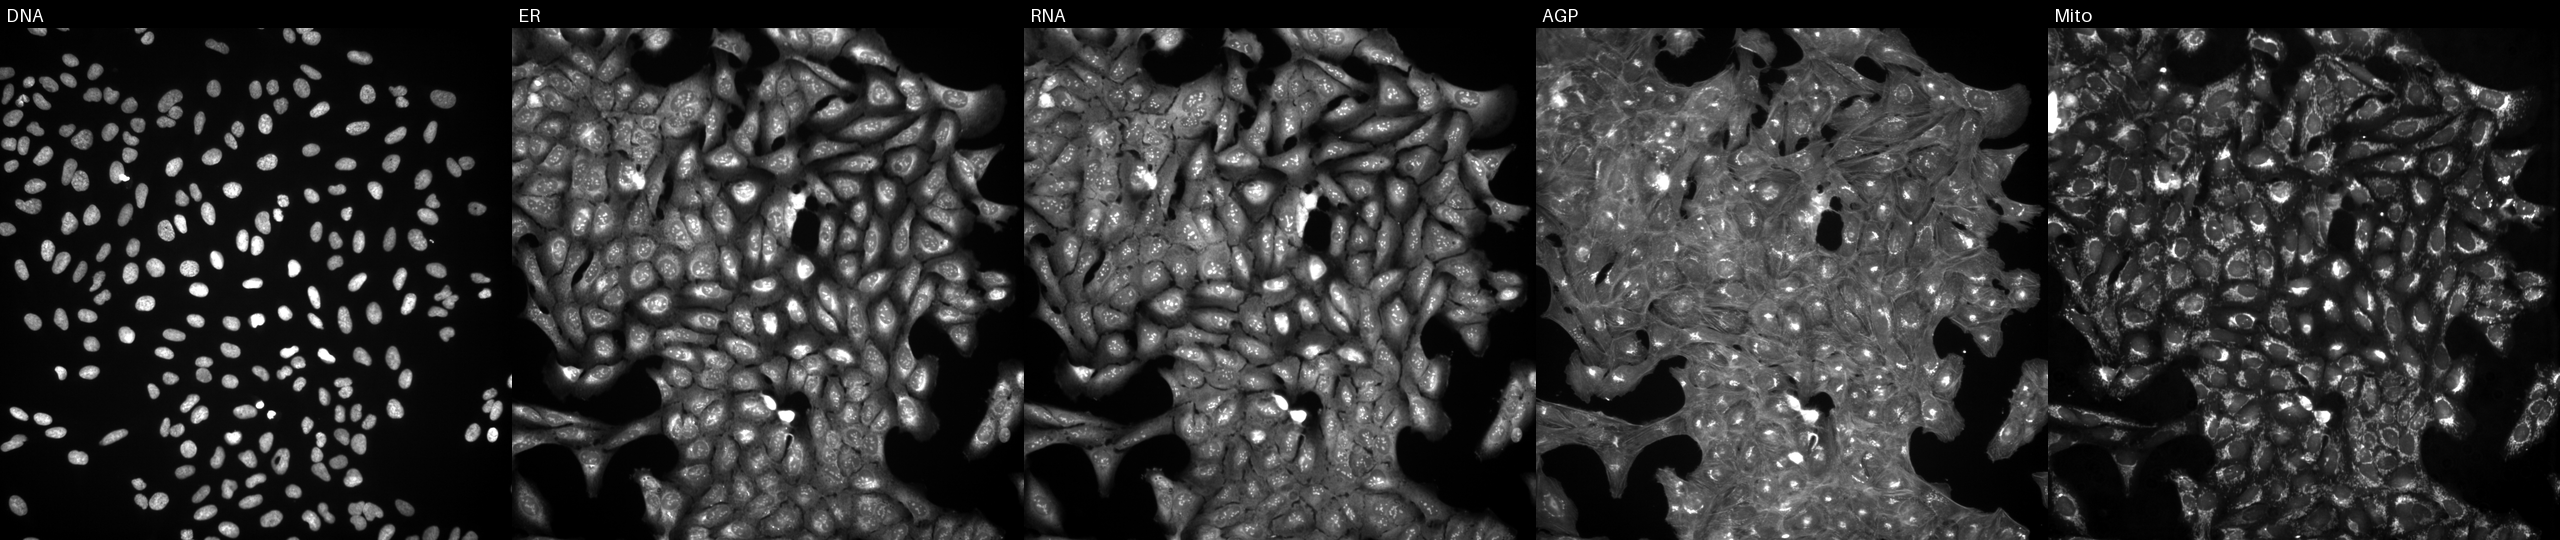
High-content fluorescence microscopy (Cell Painting). Cell line: U2OS. Perturbation: exposed to a small-molecule compound. From left to right: Hoechst 33342, concanavalin A, SYTO 14, phalloidin and WGA, MitoTracker. Source 3, plate JCPQC052, well B23.